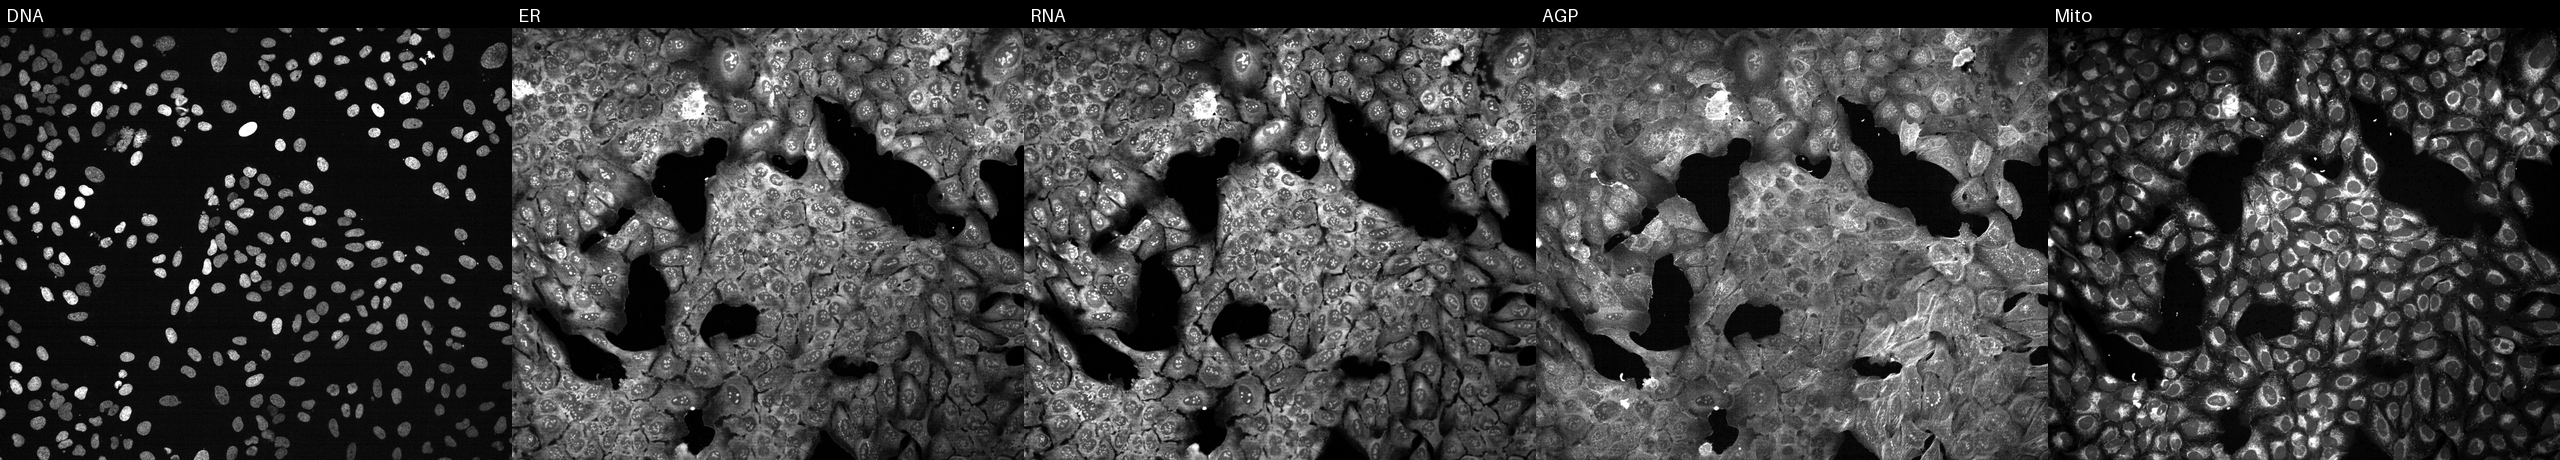
From left to right: DNA, ER, RNA, AGP, and Mito. U2OS osteosarcoma cells following CRISPR knockout of PDIA5. Cell Painting assay, JUMP-CP dataset.